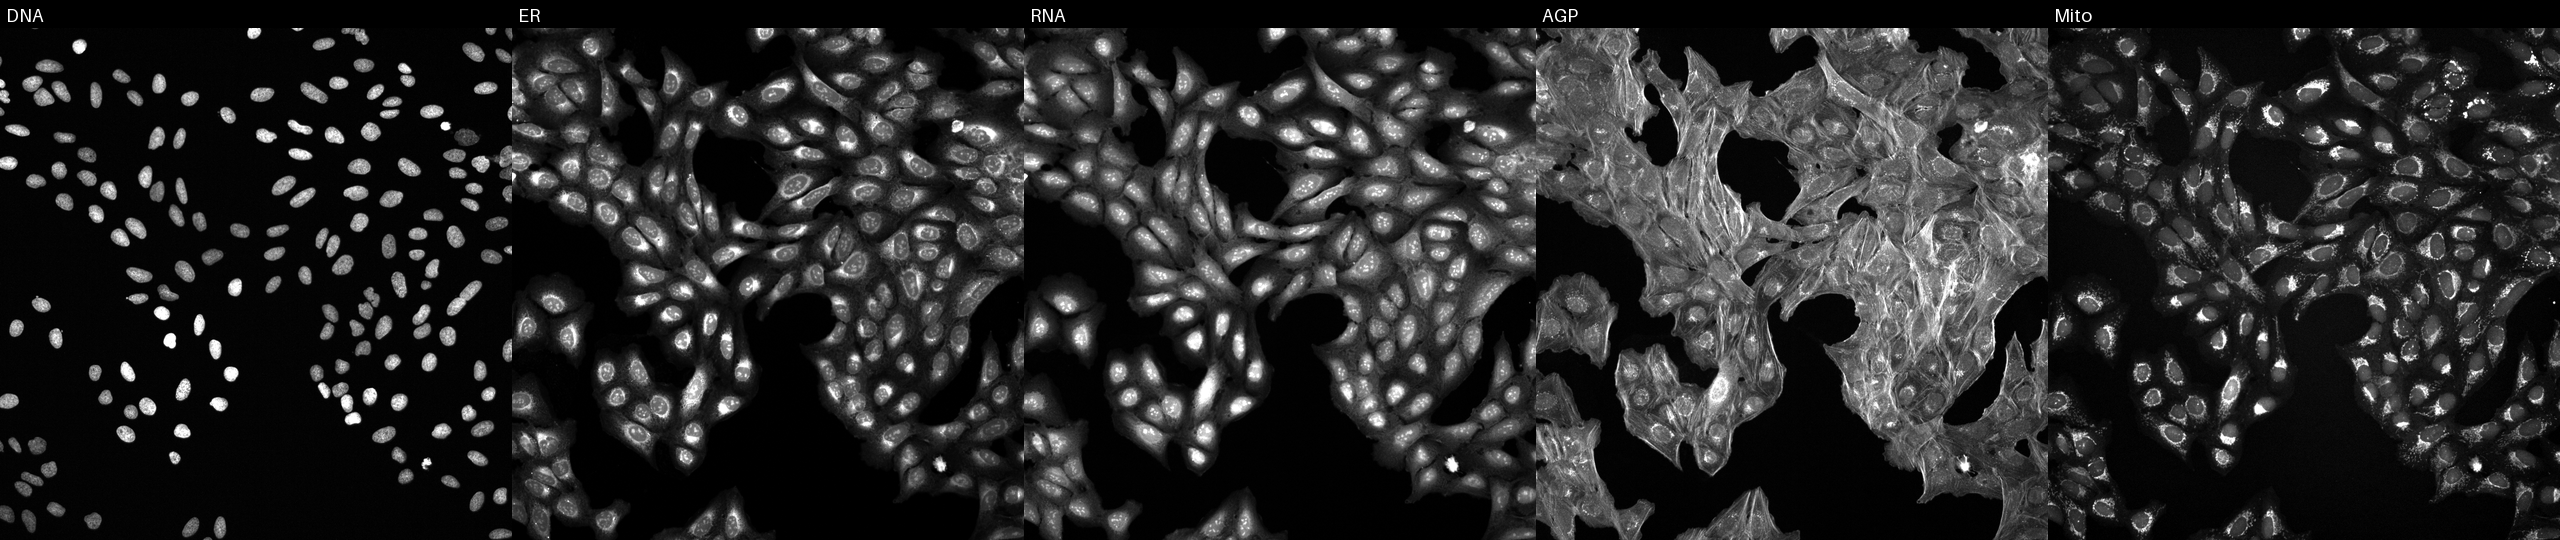
U2OS cells, Cell Painting assay, perturbed with a small-molecule compound (InChIKey TYIPXKDUJVKDOO-UHFFFAOYSA-N) [SMILES: O=c1cc(-c2cccc(O)c2)c2sc(C(O)O)c(-c3ccc(F)cc3)c2[nH]1]. The five panels, left to right, show Hoechst 33342, concanavalin A, SYTO 14, phalloidin and WGA, MitoTracker. Each panel is percentile-stretched 16-bit fluorescence.